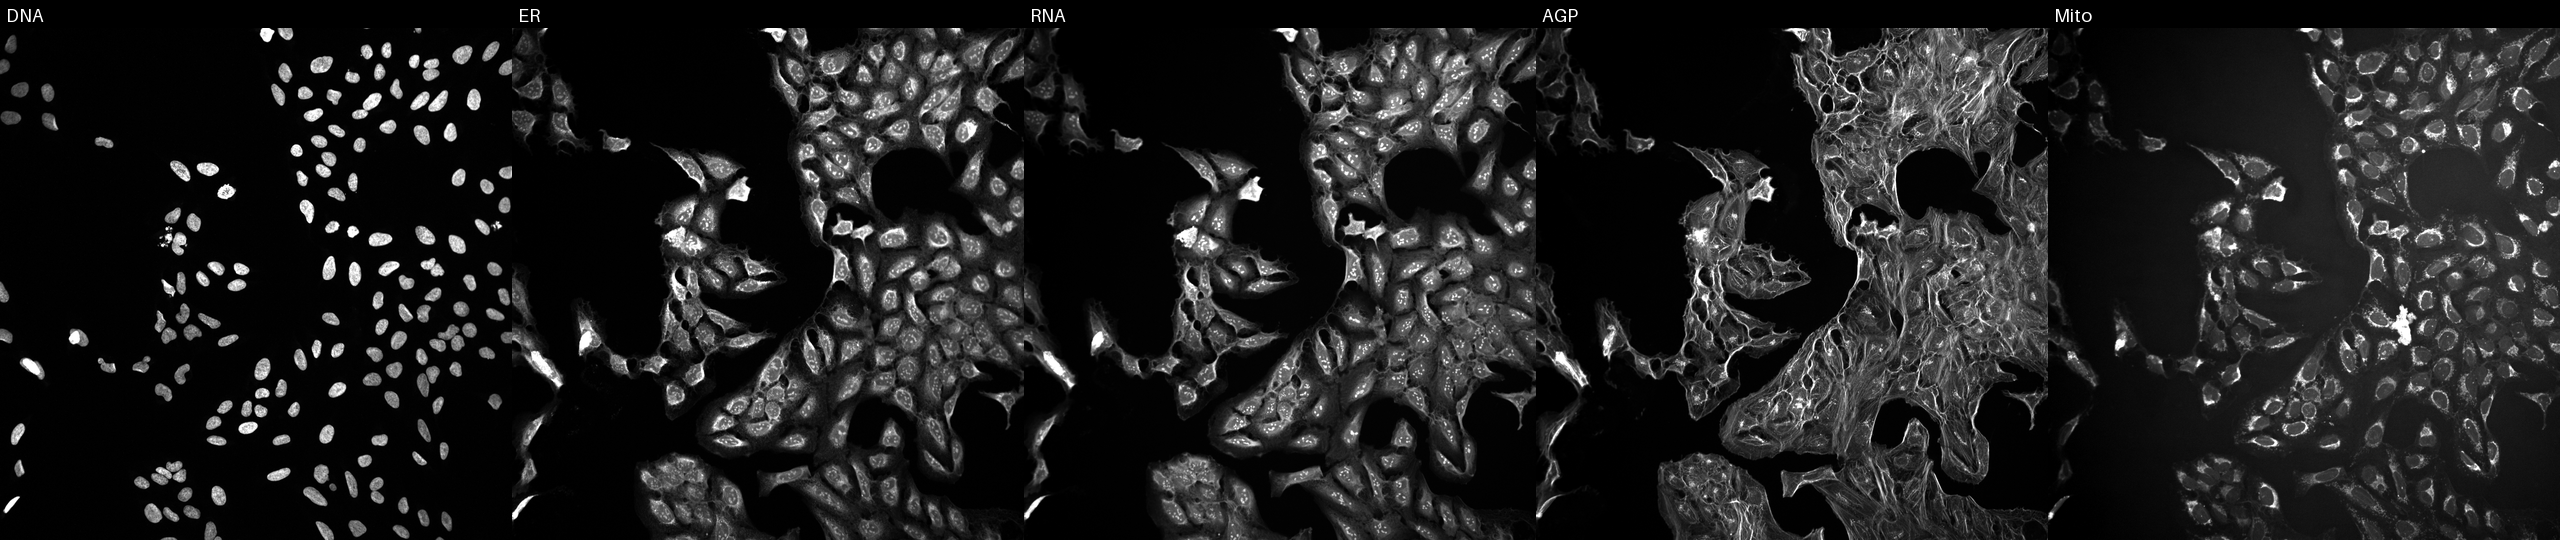
High-content fluorescence microscopy (Cell Painting). Cell line: U2OS. Perturbation: treated with DMSO vehicle only (negative control) (JUMP id JCP2022_033924). Channels (left→right): Hoechst 33342, concanavalin A, SYTO 14, phalloidin and WGA, MitoTracker.